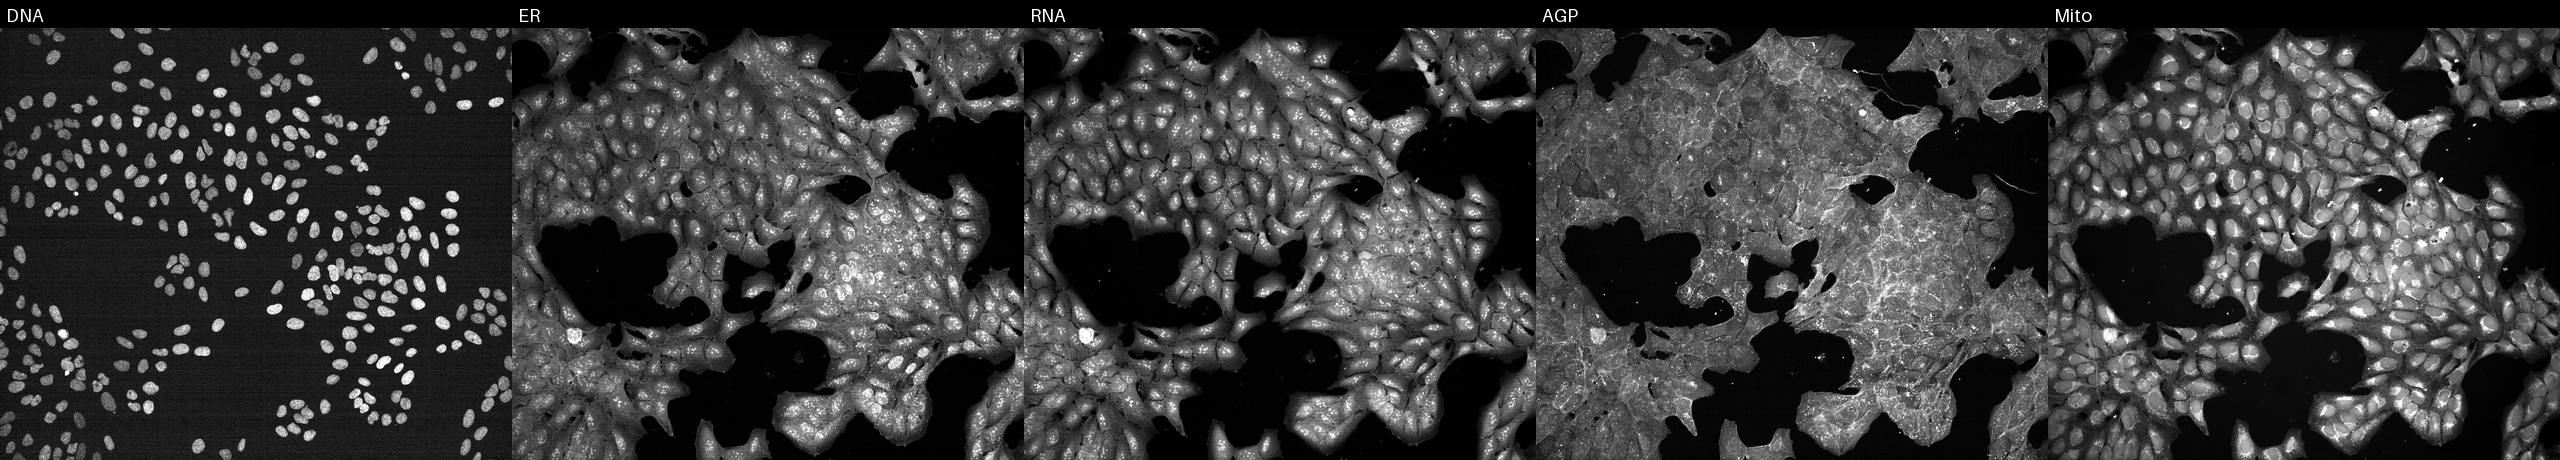
High-content fluorescence microscopy (Cell Painting). Cell line: U2OS. Perturbation: exposed to a small-molecule compound (InChIKey XSDQTOBWRPYKKA-UHFFFAOYSA-N) (JUMP id JCP2022_105696). From left to right: Hoechst 33342, concanavalin A, SYTO 14, phalloidin and WGA, MitoTracker. Source 7, plate CP1-SC1-25, well K11.